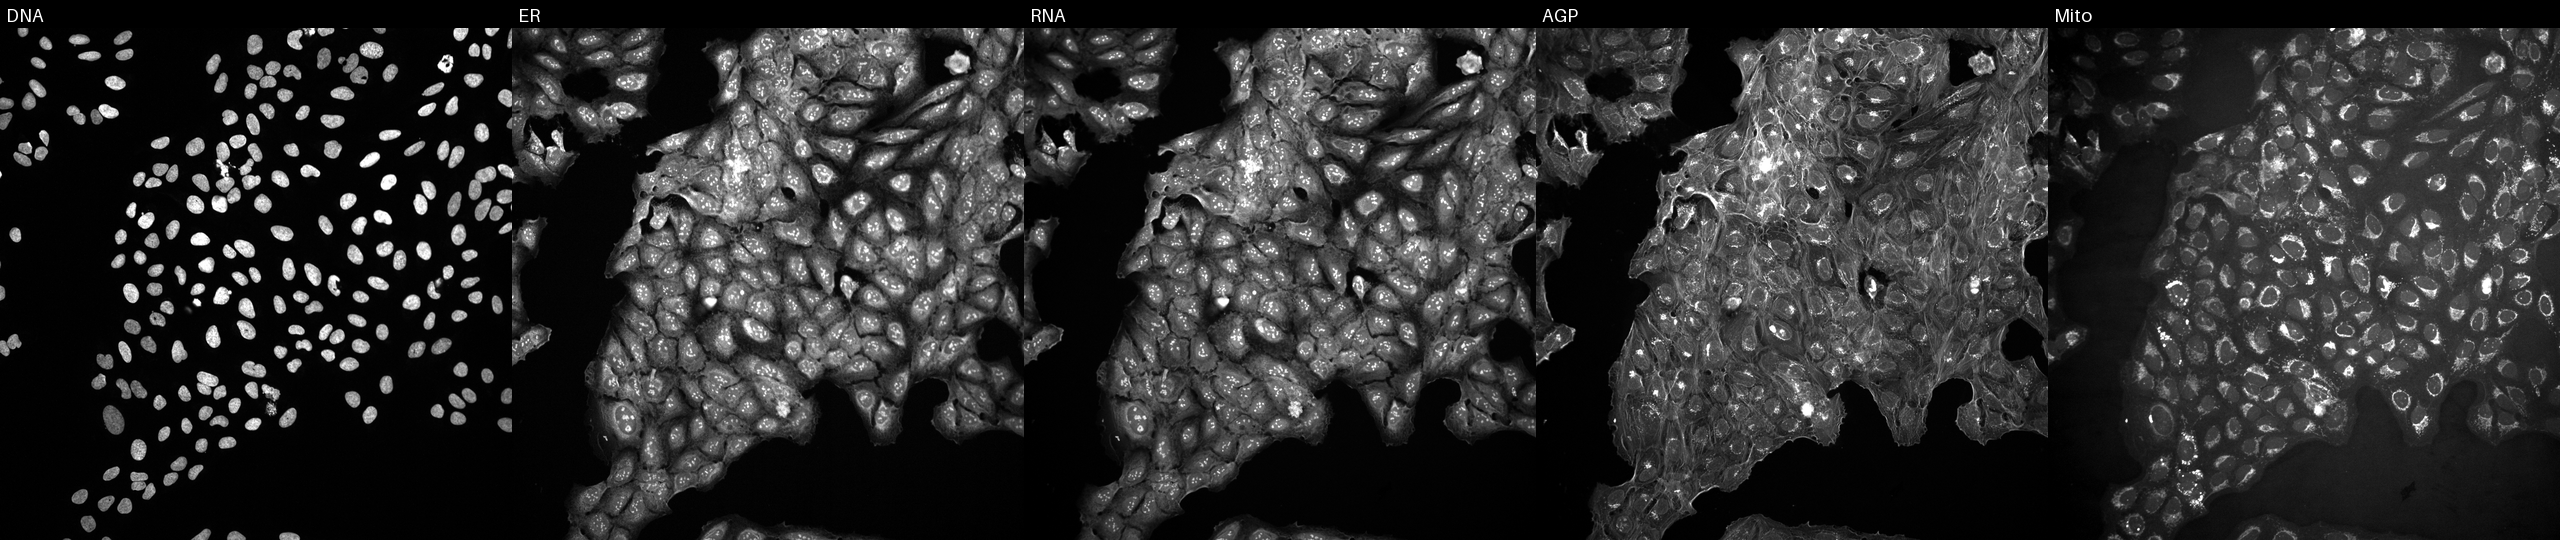
Channels (left→right): Hoechst 33342, concanavalin A, SYTO 14, phalloidin and WGA, MitoTracker. U2OS osteosarcoma cells perturbed with a small-molecule compound (InChIKey RSEKUBZIOLGYNT-UHFFFAOYSA-N) (JUMP id JCP2022_080393). Cell Painting assay, JUMP-CP dataset. Source 10, plate Dest210531-152149, well N11.